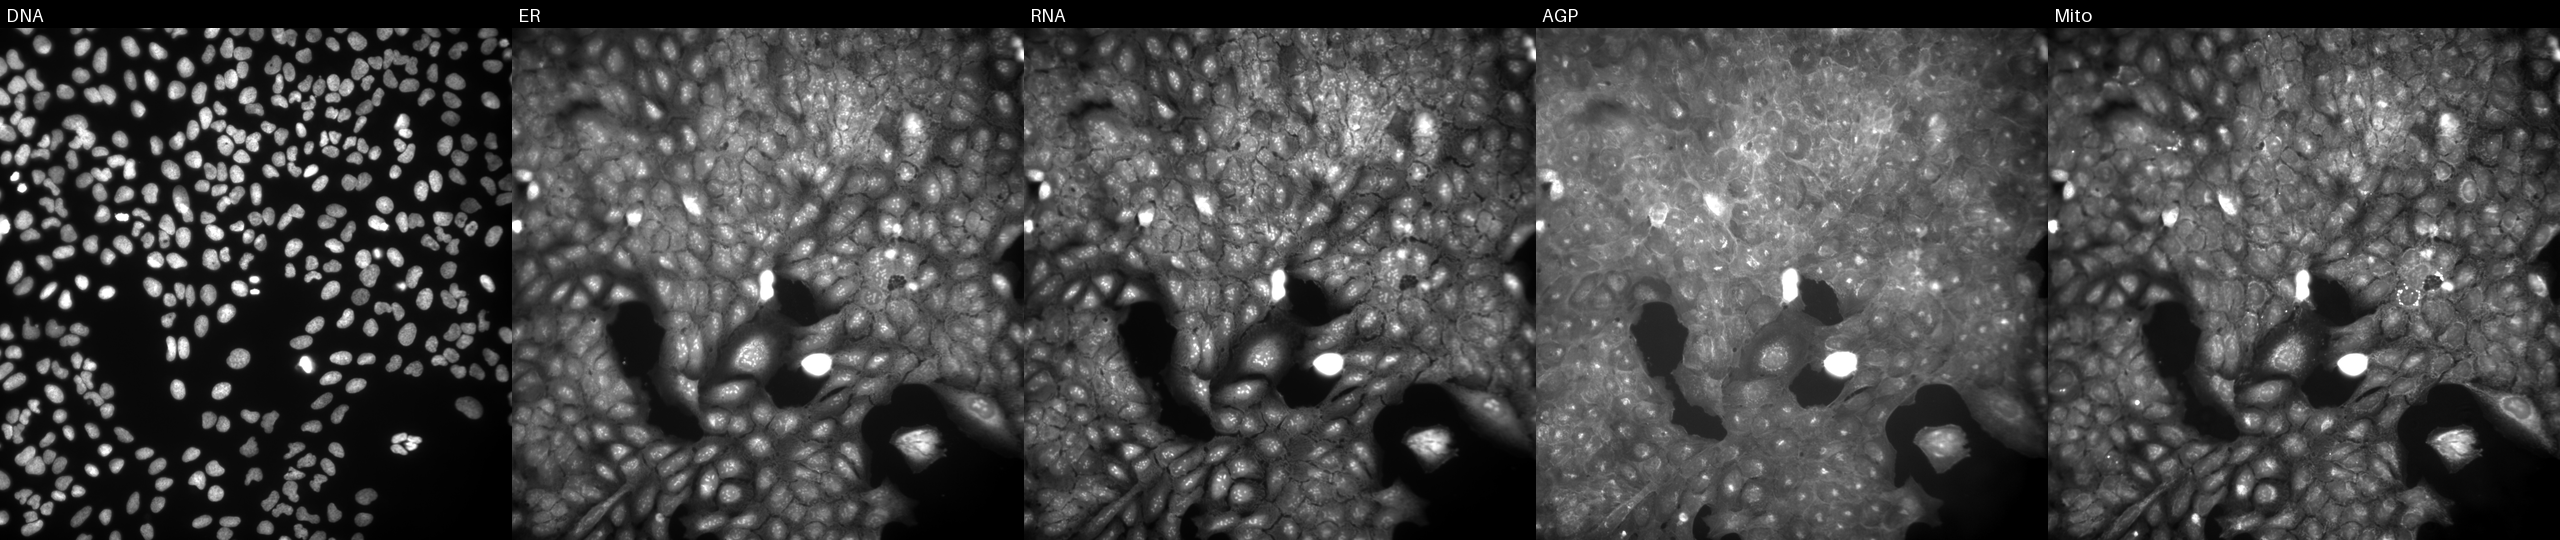
High-content fluorescence microscopy (Cell Painting). Cell line: U2OS. Perturbation: treated with DMSO vehicle only (negative control) (JUMP id JCP2022_033924). From left to right: DNA (nuclei); ER (endoplasmic reticulum); RNA (nucleoli and cytoplasmic RNA); AGP (actin cytoskeleton, Golgi, and plasma membrane); Mito (mitochondria).